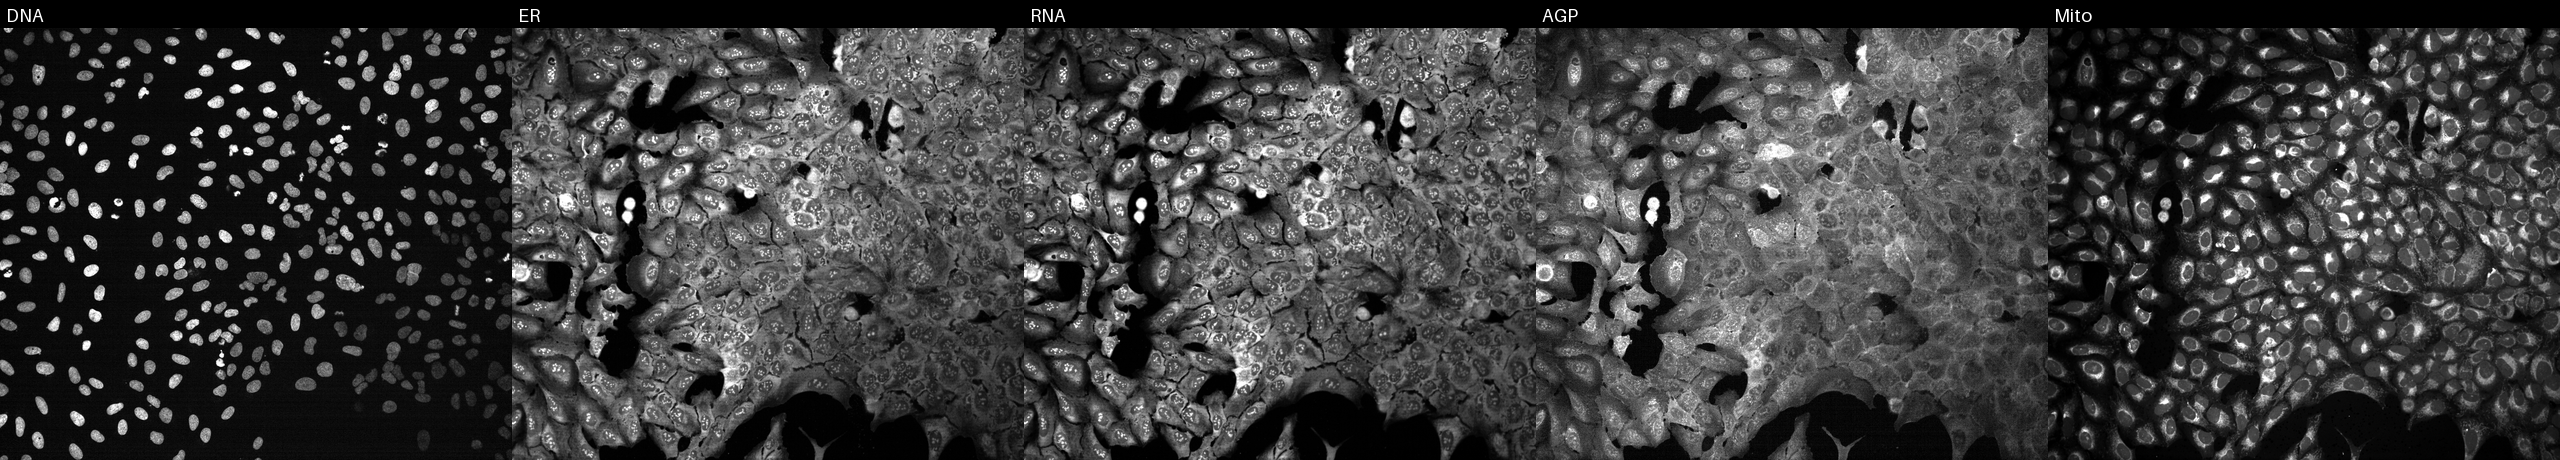
JUMP Cell Painting — CRISPR plate. U2OS cells CRISPR-edited to disrupt DIO2 (JUMP id JCP2022_801817). The five panels, left to right, show DNA, ER, RNA, AGP, and Mito.